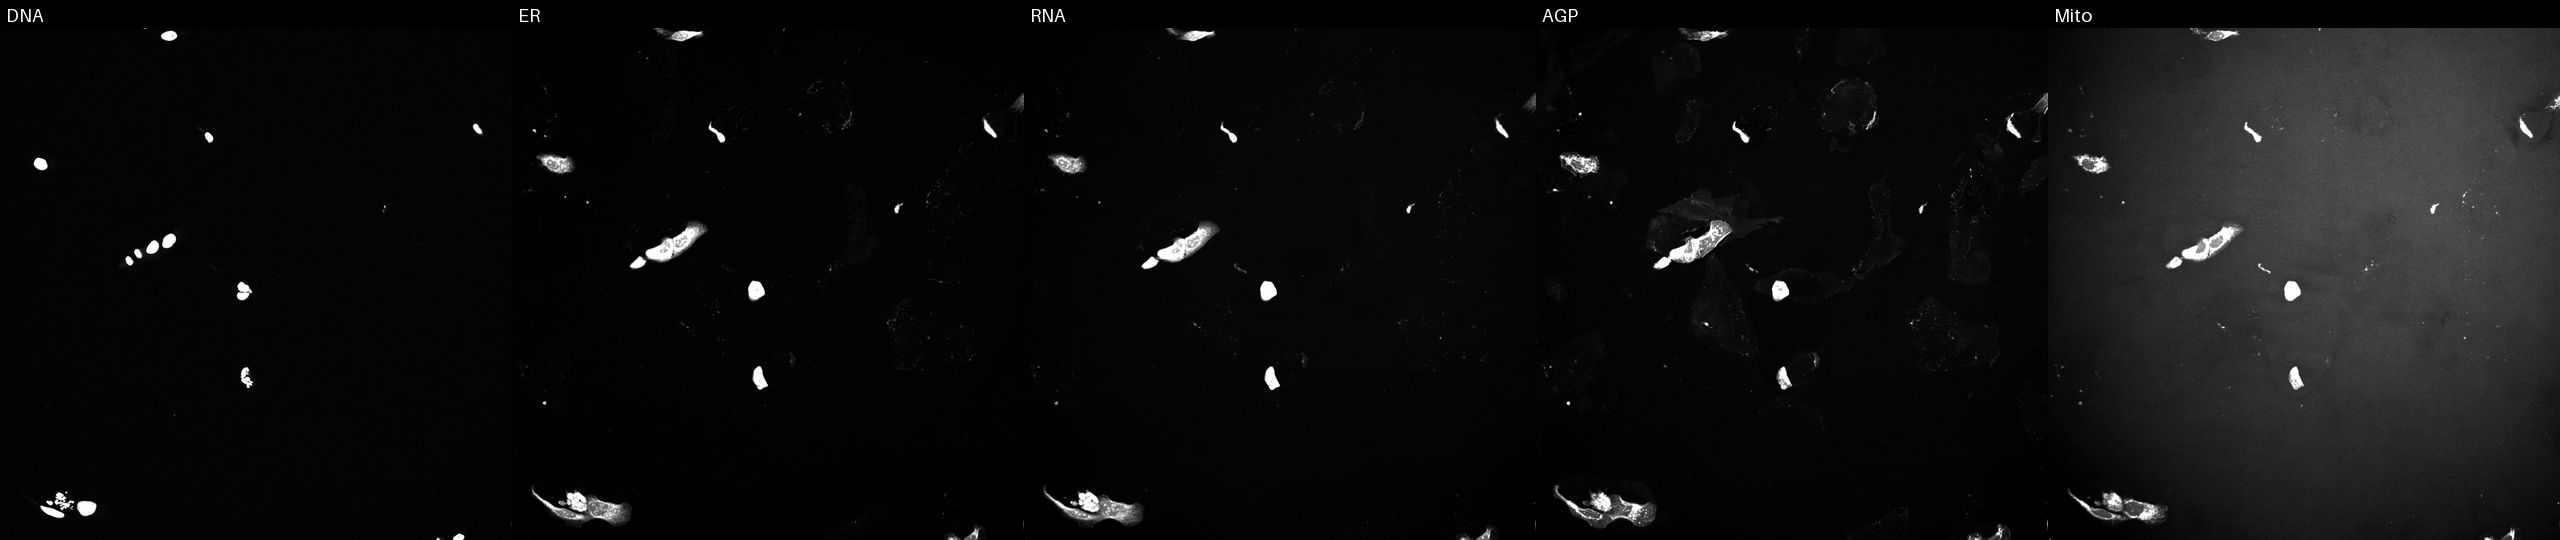
Channels (left→right): Hoechst 33342, concanavalin A, SYTO 14, phalloidin and WGA, MitoTracker. U2OS osteosarcoma cells treated with a small-molecule compound (JUMP id JCP2022_068713). Cell Painting assay, JUMP-CP dataset. Source 10, plate Dest210727-153003, well J08.